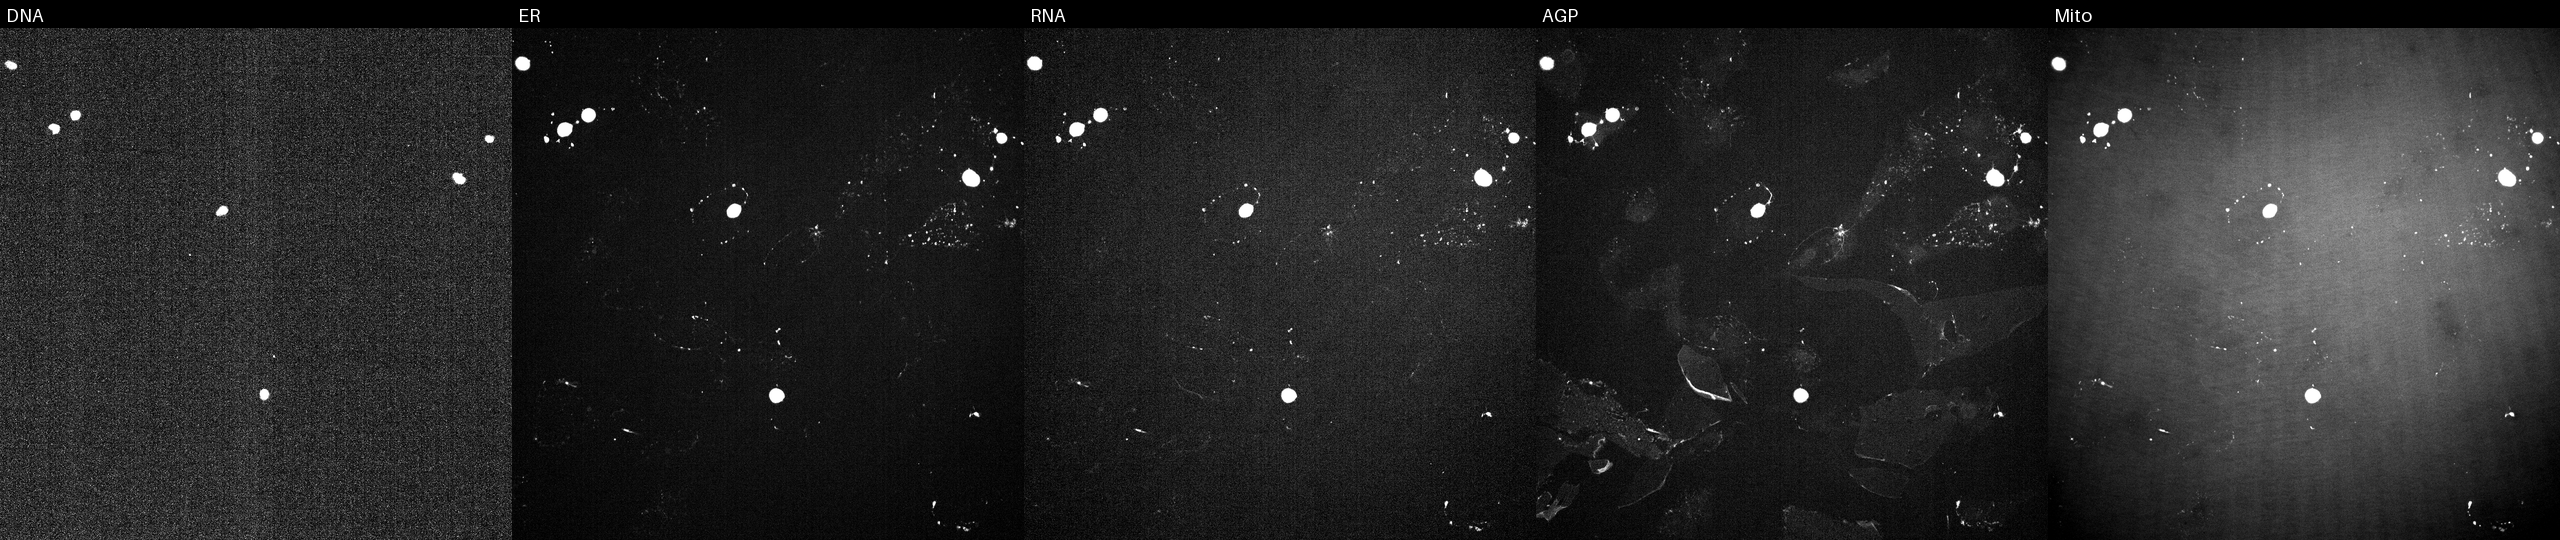
Five-channel Cell Painting image of U2OS cells exposed to a small-molecule compound (InChIKey PKCYYPHSCUSQDK-UHFFFAOYSA-N). From left to right: DNA, ER, RNA, AGP, and Mito.